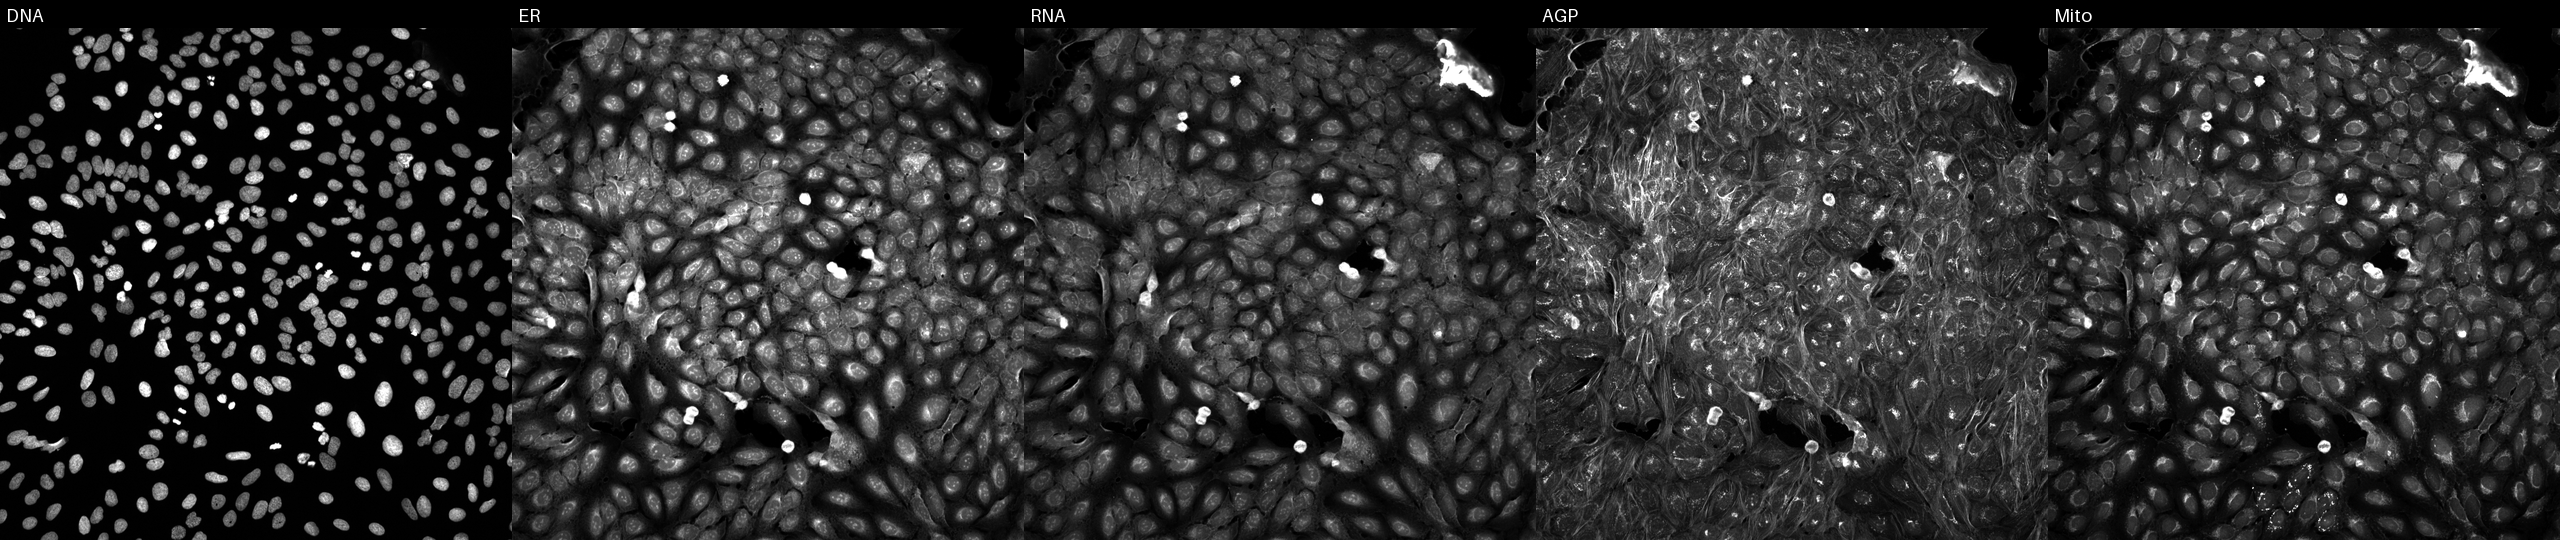
High-content fluorescence microscopy (Cell Painting). Cell line: U2OS. Perturbation: treated with a small-molecule compound (InChIKey DXKFXKGBVQWVRG-UHFFFAOYSA-N). Panels show, left to right, Hoechst 33342, concanavalin A, SYTO 14, phalloidin and WGA, MitoTracker.